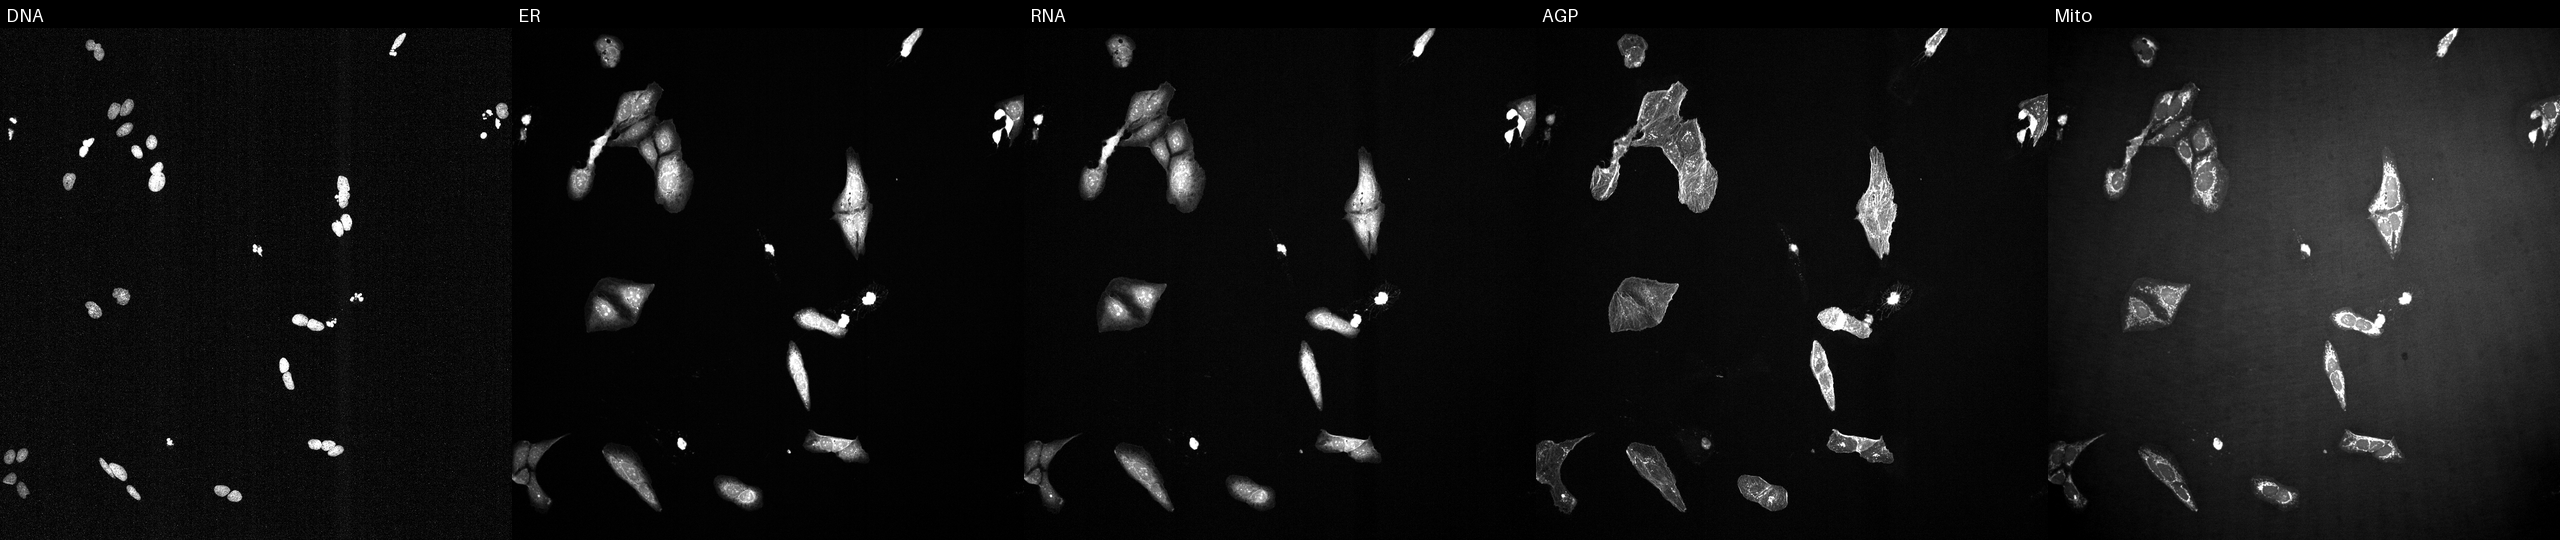
JUMP Cell Painting — TARGET2 plate. U2OS cells treated with a small-molecule compound (InChIKey NVRXTLZYXZNATH-UHFFFAOYSA-N) [SMILES: N=c1[nH]cnc2c1c(-c1cnc3[nH]ccc3c1)nn2C1CCCC1] (JUMP id JCP2022_061654). The five panels, left to right, show DNA, ER, RNA, AGP, and Mito. Source 2, plate 1053599503, well B02.